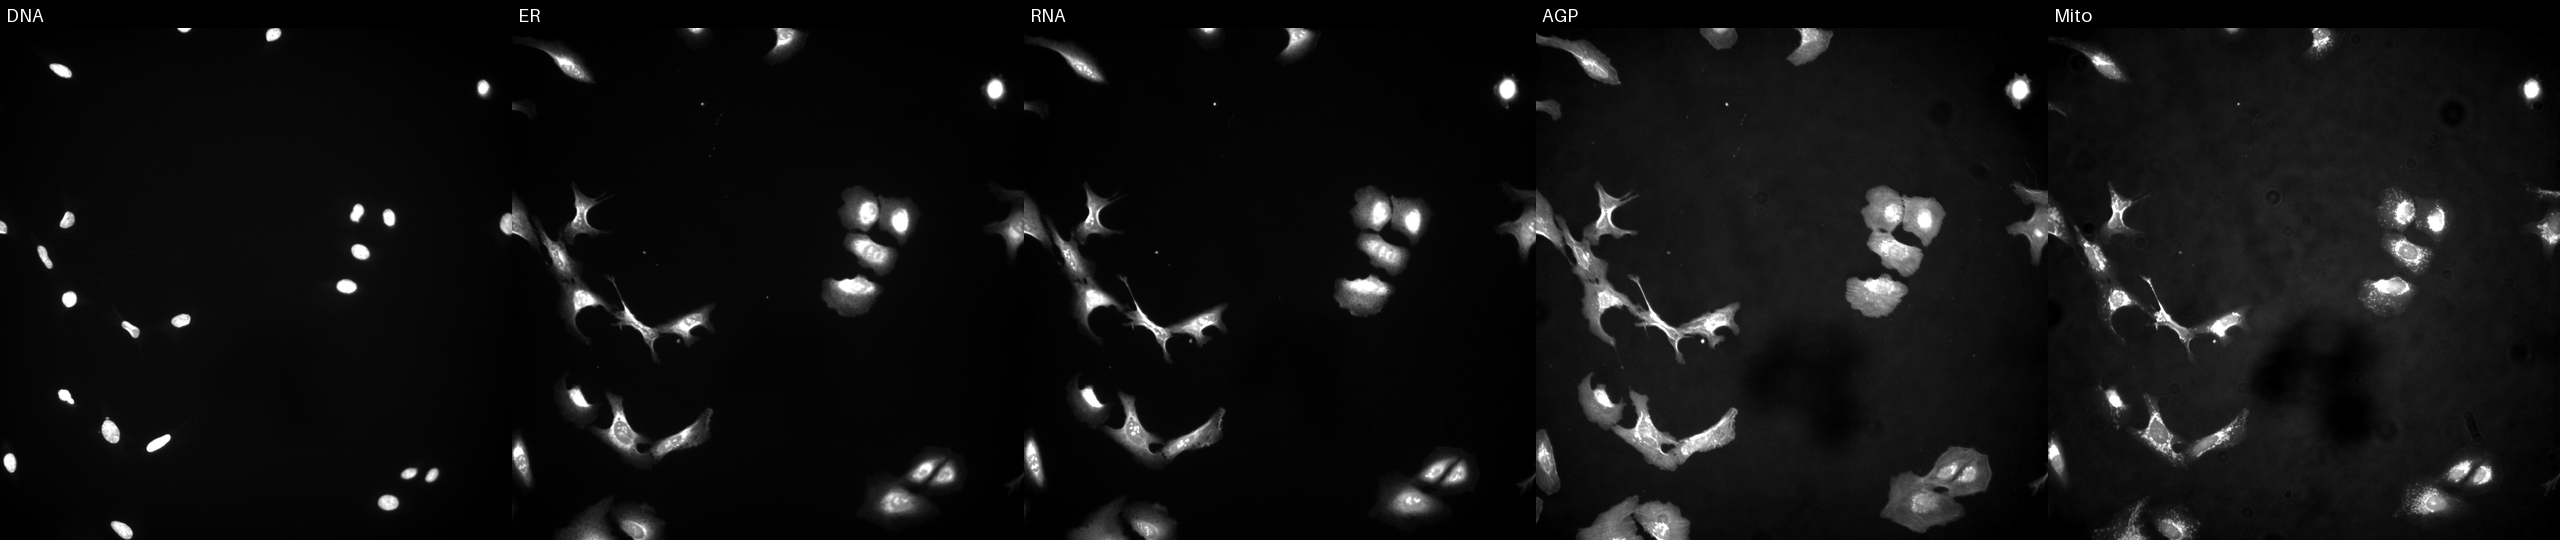
High-content fluorescence microscopy (Cell Painting). Cell line: U2OS. Perturbation: in an empty control well (no perturbation) (JUMP id JCP2022_999999). From left to right: DNA, ER, RNA, AGP, and Mito.